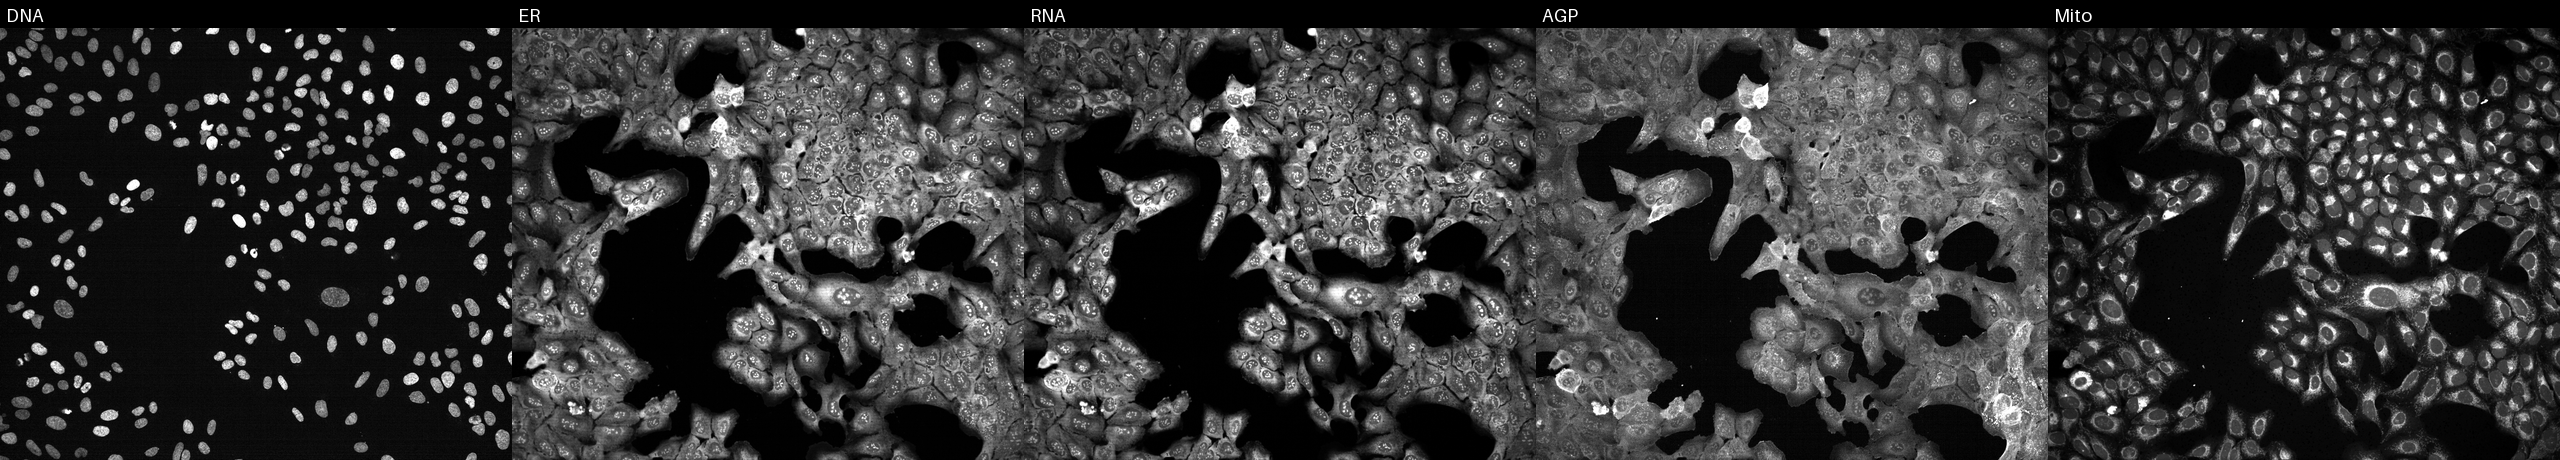
This image strip shows the five Cell Painting channels for a single field of U2OS cells with ATP6V1C2 knocked out by CRISPR. Channels (left→right): Hoechst 33342, concanavalin A, SYTO 14, phalloidin and WGA, MitoTracker.